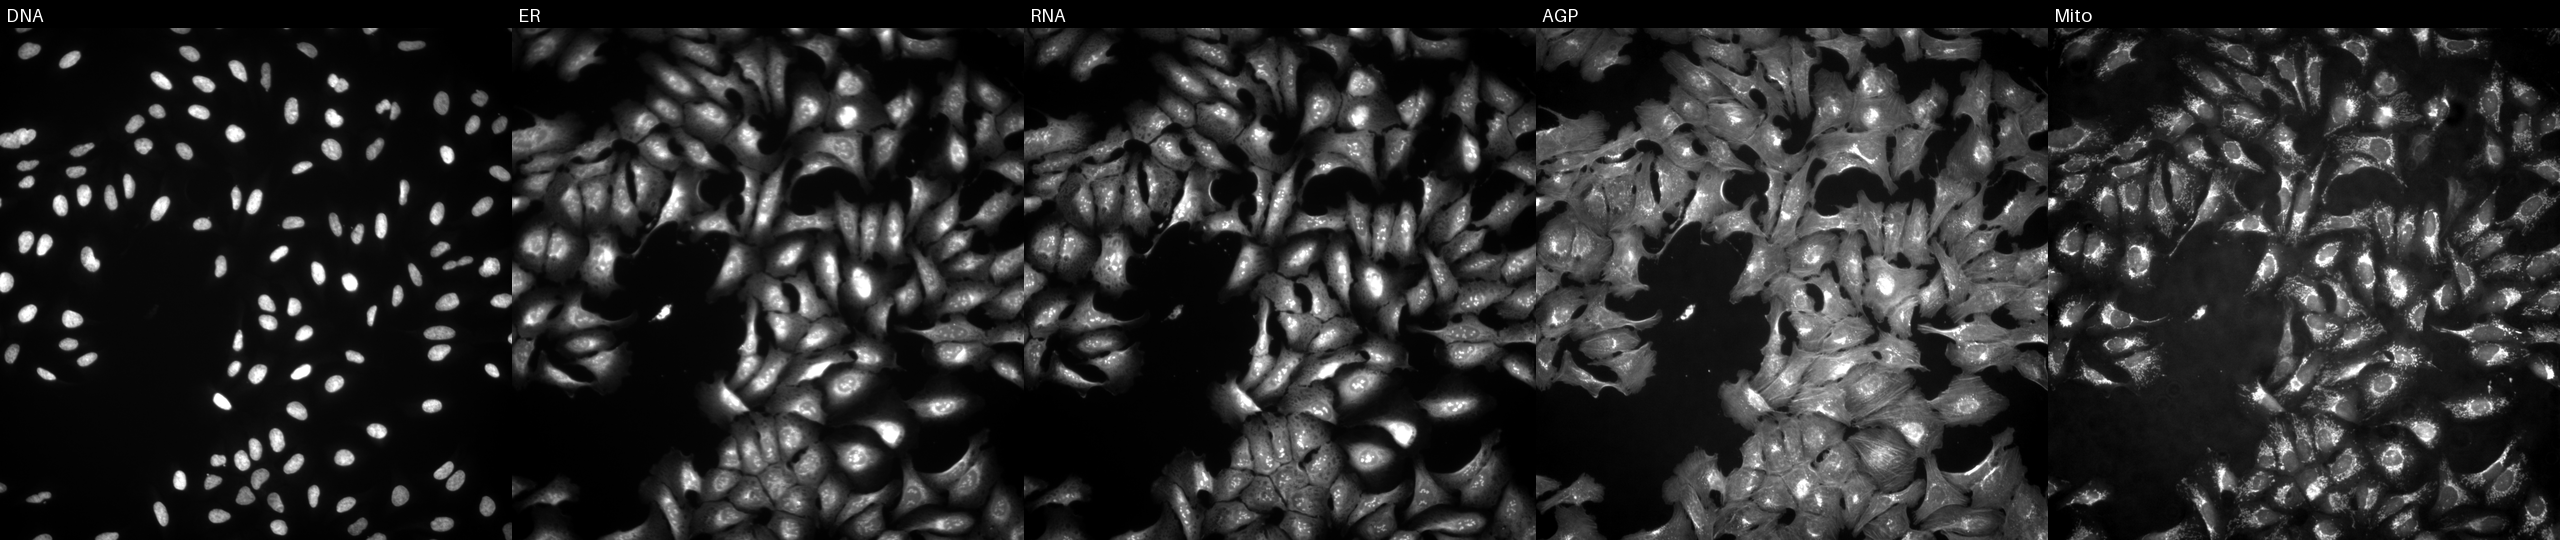
U2OS cells, Cell Painting assay, overexpressing SVOPL via ORF transduction (JUMP id JCP2022_908924). The five panels, left to right, show DNA, ER, RNA, AGP, and Mito. Each panel is percentile-stretched 16-bit fluorescence.